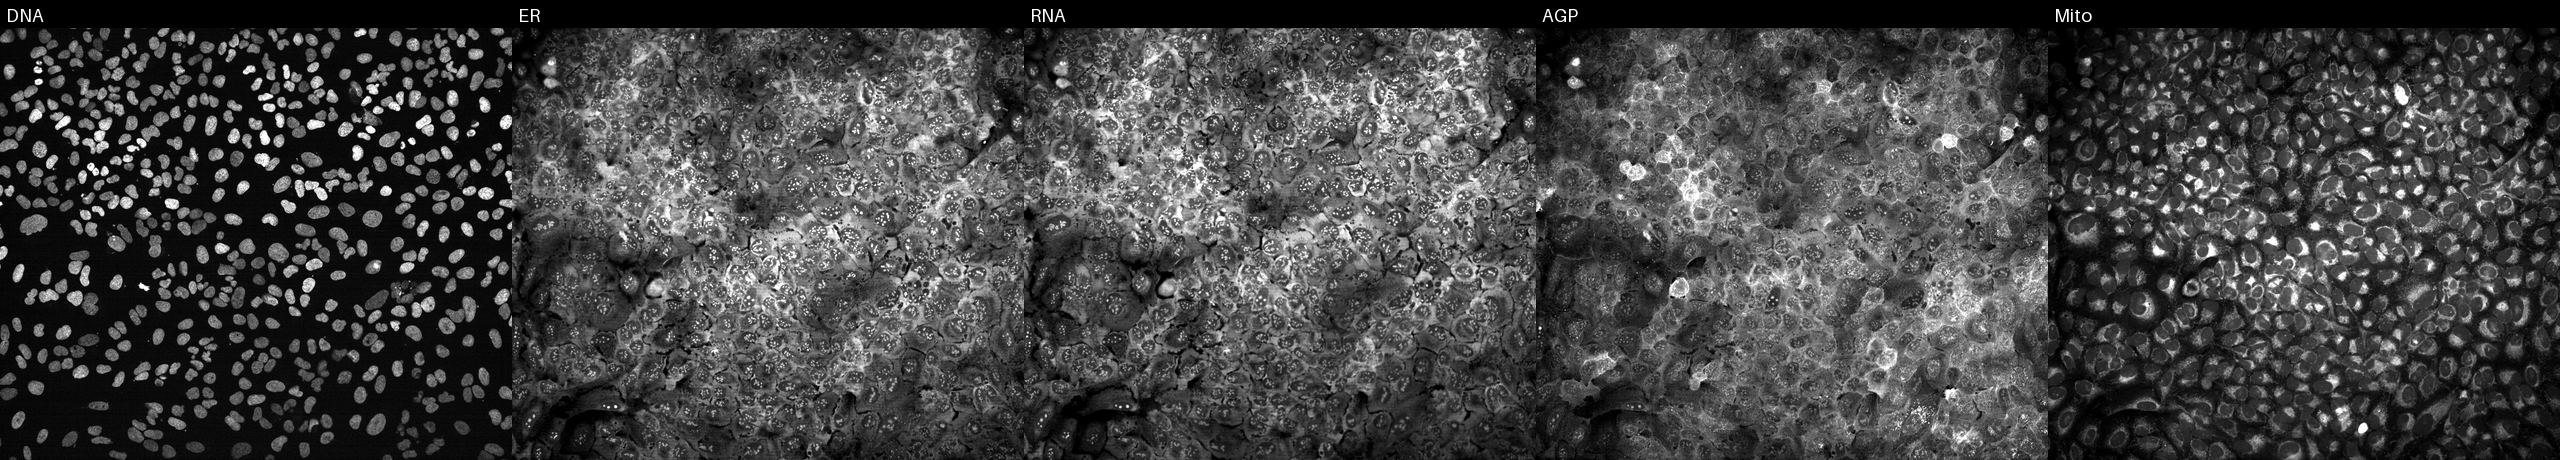
Channels (left→right): Hoechst 33342, concanavalin A, SYTO 14, phalloidin and WGA, MitoTracker. U2OS osteosarcoma cells CRISPR-edited to disrupt STEAP2 (JUMP id JCP2022_806831). Cell Painting assay, JUMP-CP dataset.